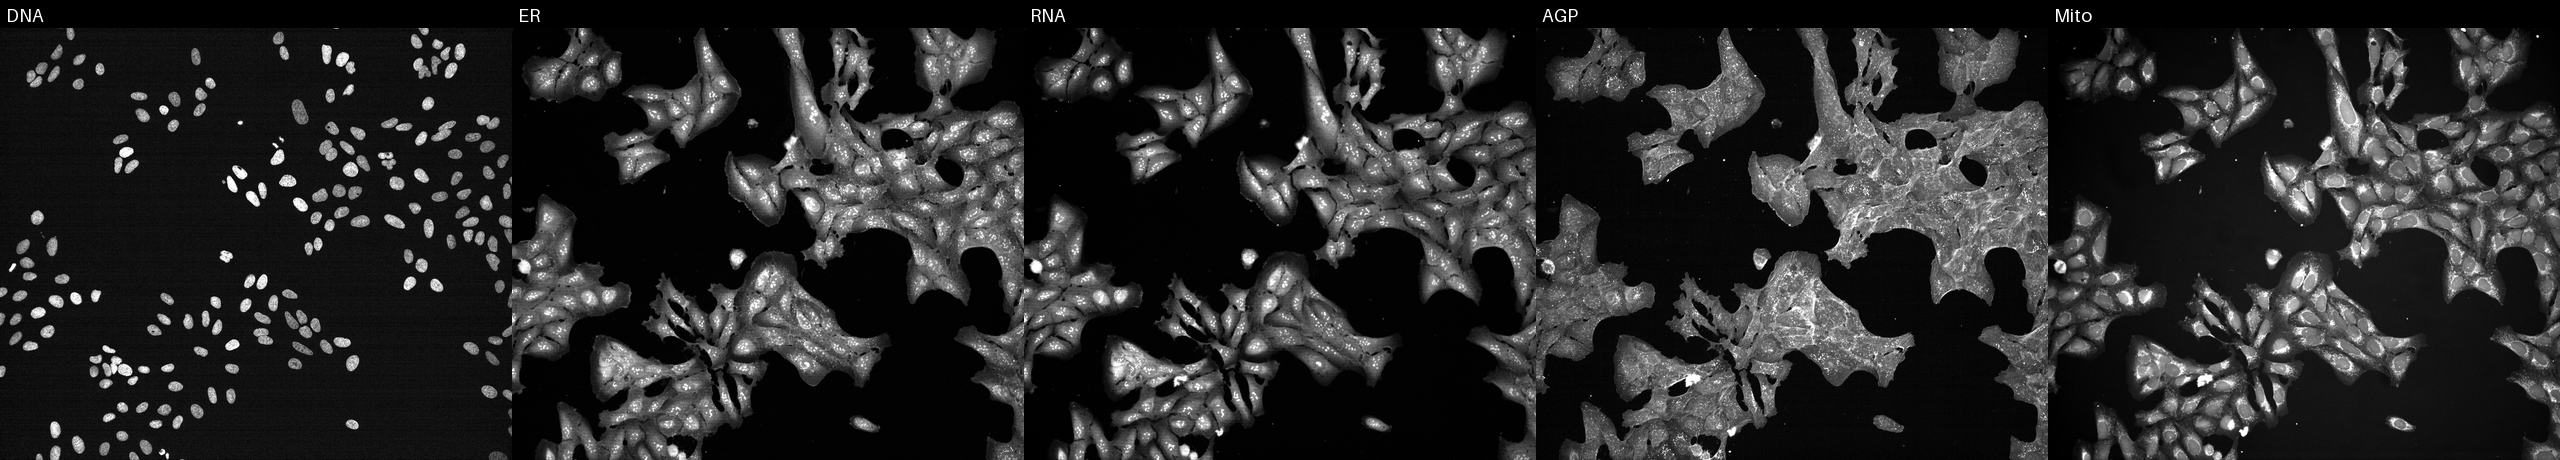
U2OS cells, Cell Painting assay, exposed to a small-molecule compound (InChIKey GYYRMJMXXLJZAB-UHFFFAOYSA-N) (JUMP id JCP2022_028645). From left to right: DNA, ER, RNA, AGP, and Mito. Each panel is percentile-stretched 16-bit fluorescence. Source 7, plate CP2-SC1-25, well E16.